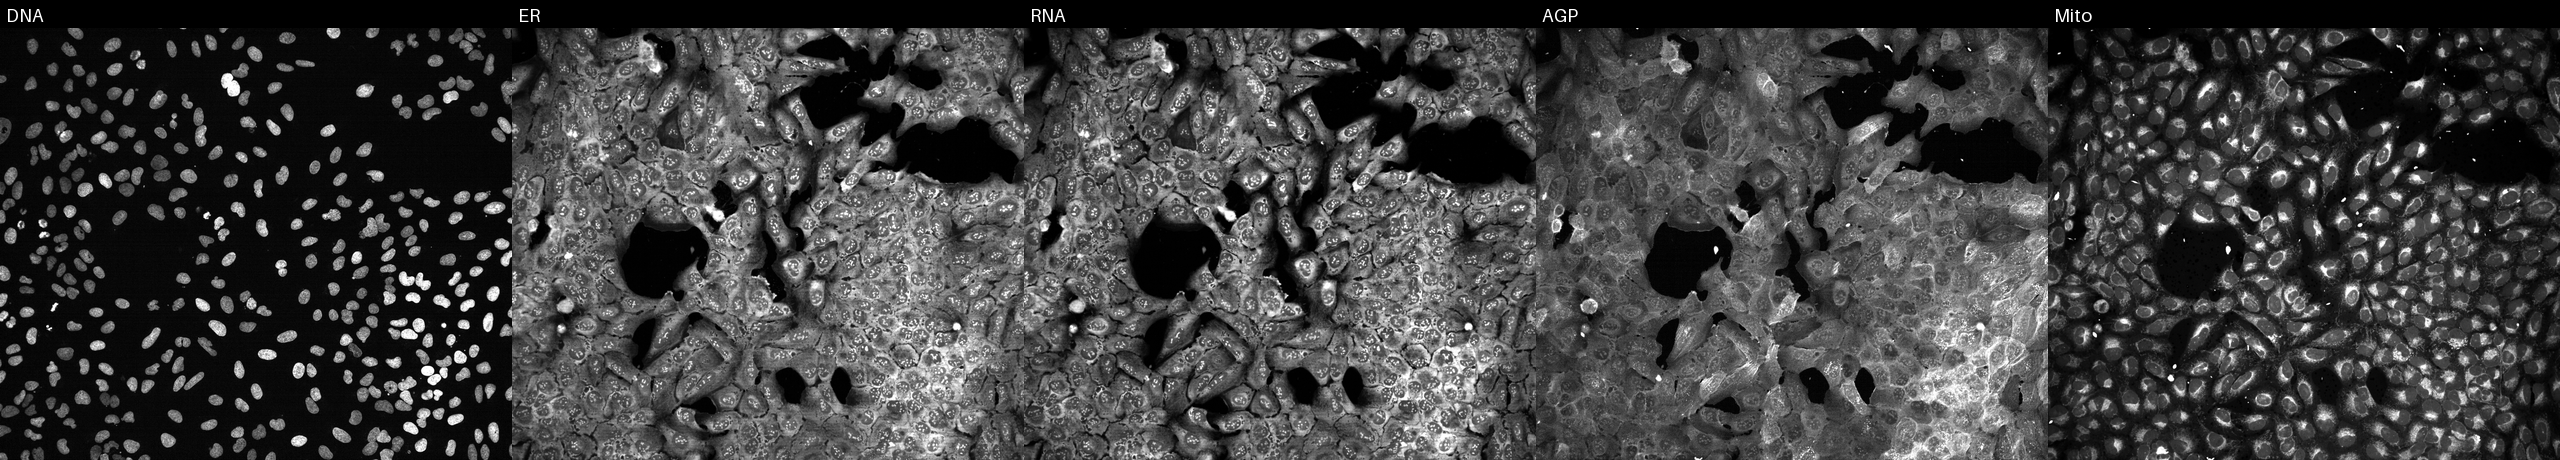
Five-channel Cell Painting image of U2OS cells following CRISPR knockout of CCS. From left to right: DNA, ER, RNA, AGP, and Mito. Source 13, plate CP-CC9-R2-01, well K08.